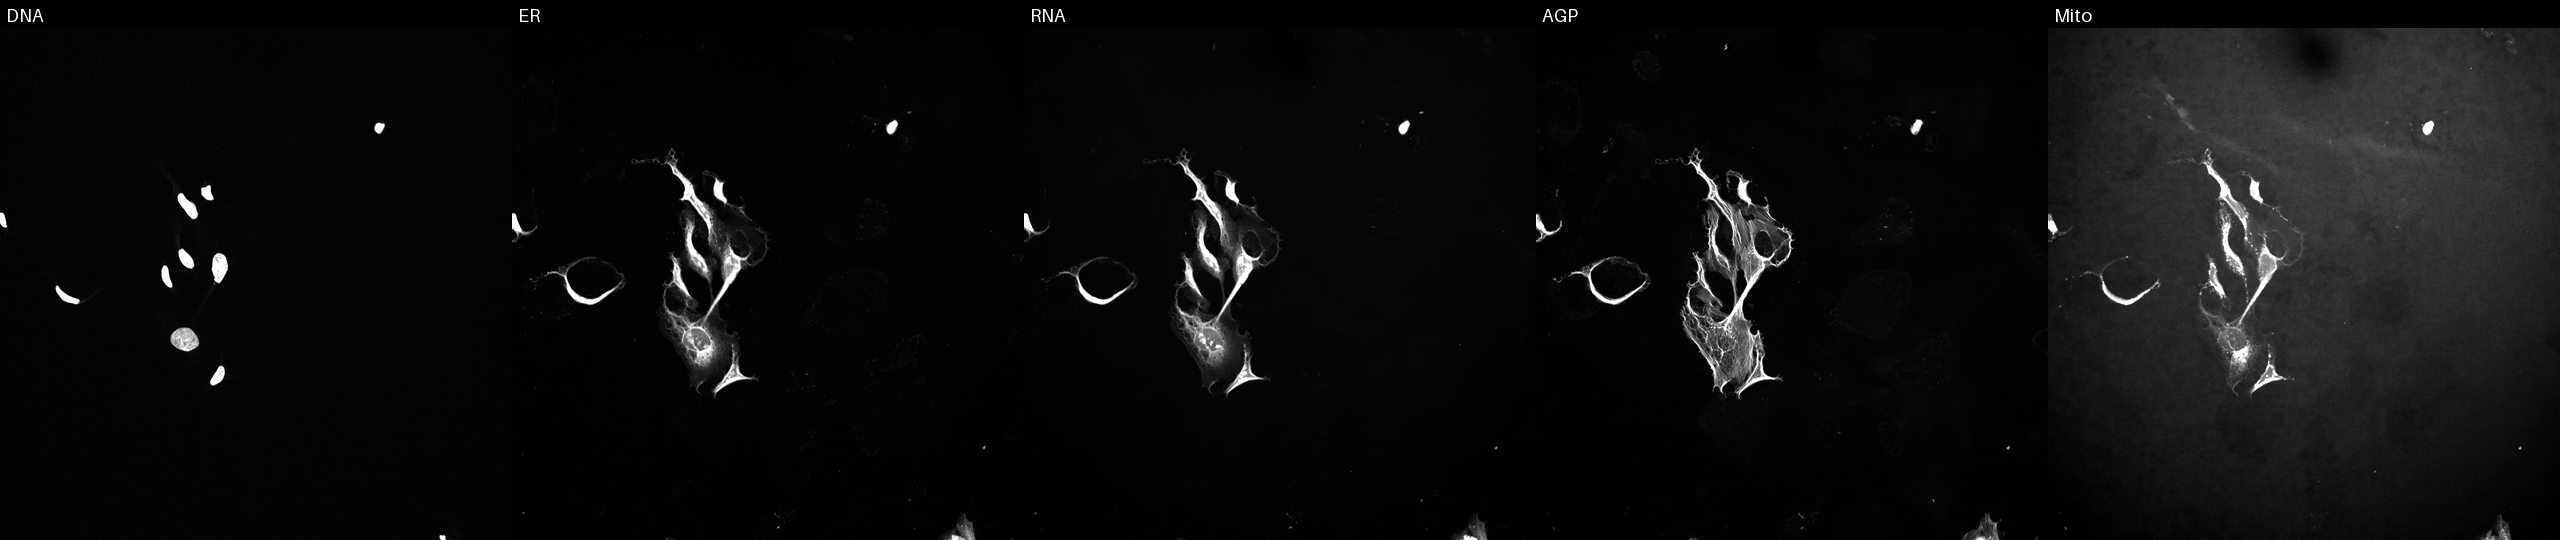
JUMP Cell Painting — TARGET2 plate. U2OS cells perturbed with a small-molecule compound (JUMP id JCP2022_032771). Channels (left→right): DNA, ER, RNA, AGP, and Mito. Source 10, plate Dest210726-160150, well D05.